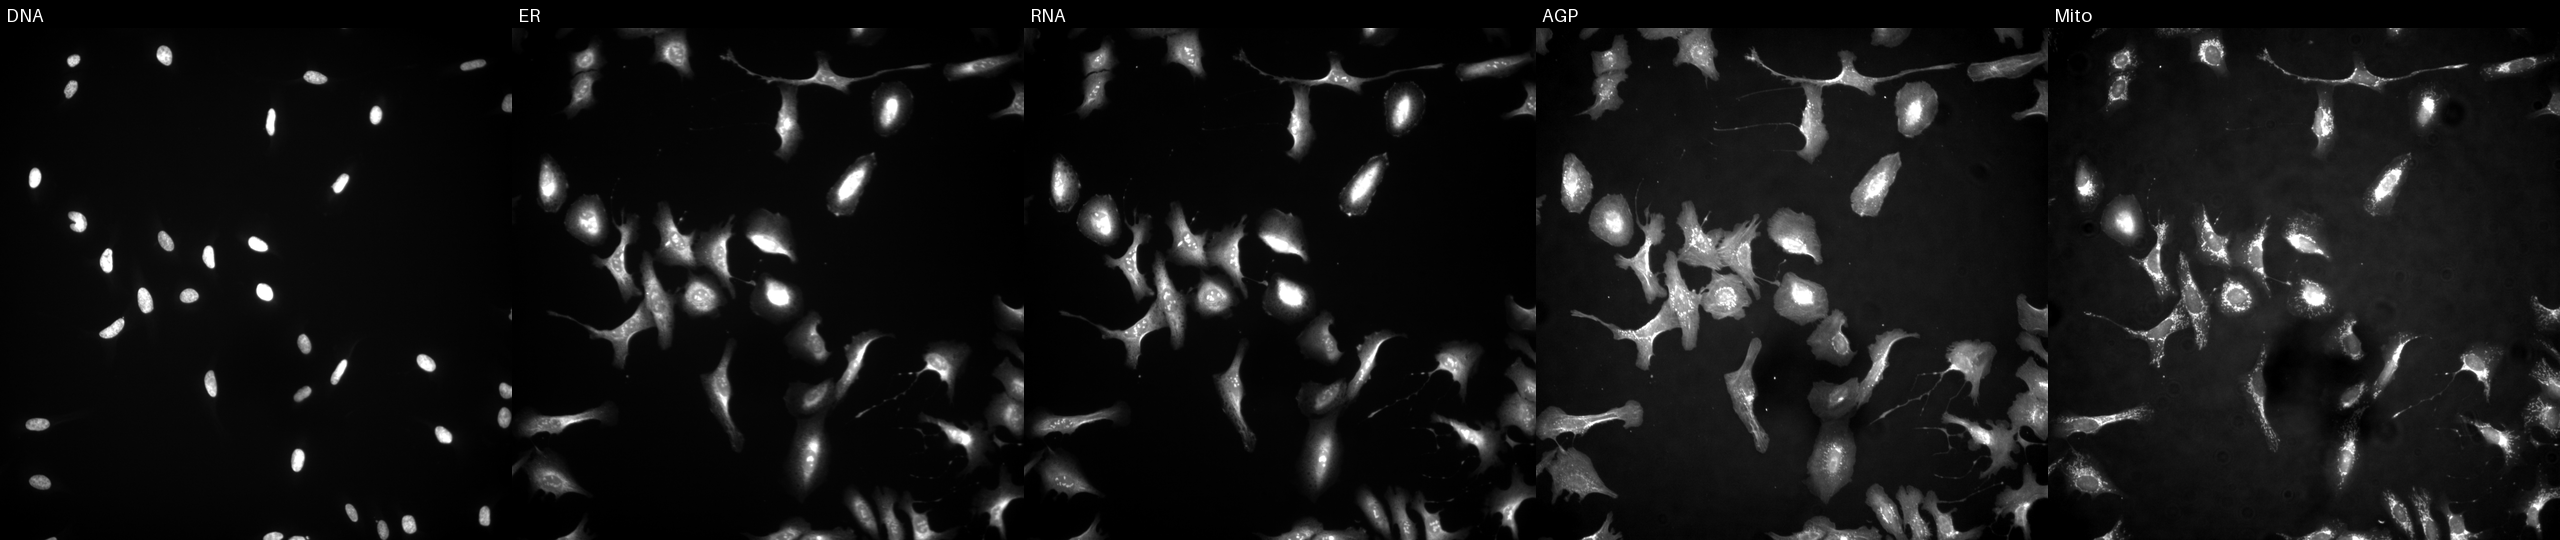
This image strip shows the five Cell Painting channels for a single field of U2OS cells transduced with an ORF construct for PPP1R18 (JUMP id JCP2022_904826). Channels (left→right): DNA (nuclei); ER (endoplasmic reticulum); RNA (nucleoli and cytoplasmic RNA); AGP (actin cytoskeleton, Golgi, and plasma membrane); Mito (mitochondria).